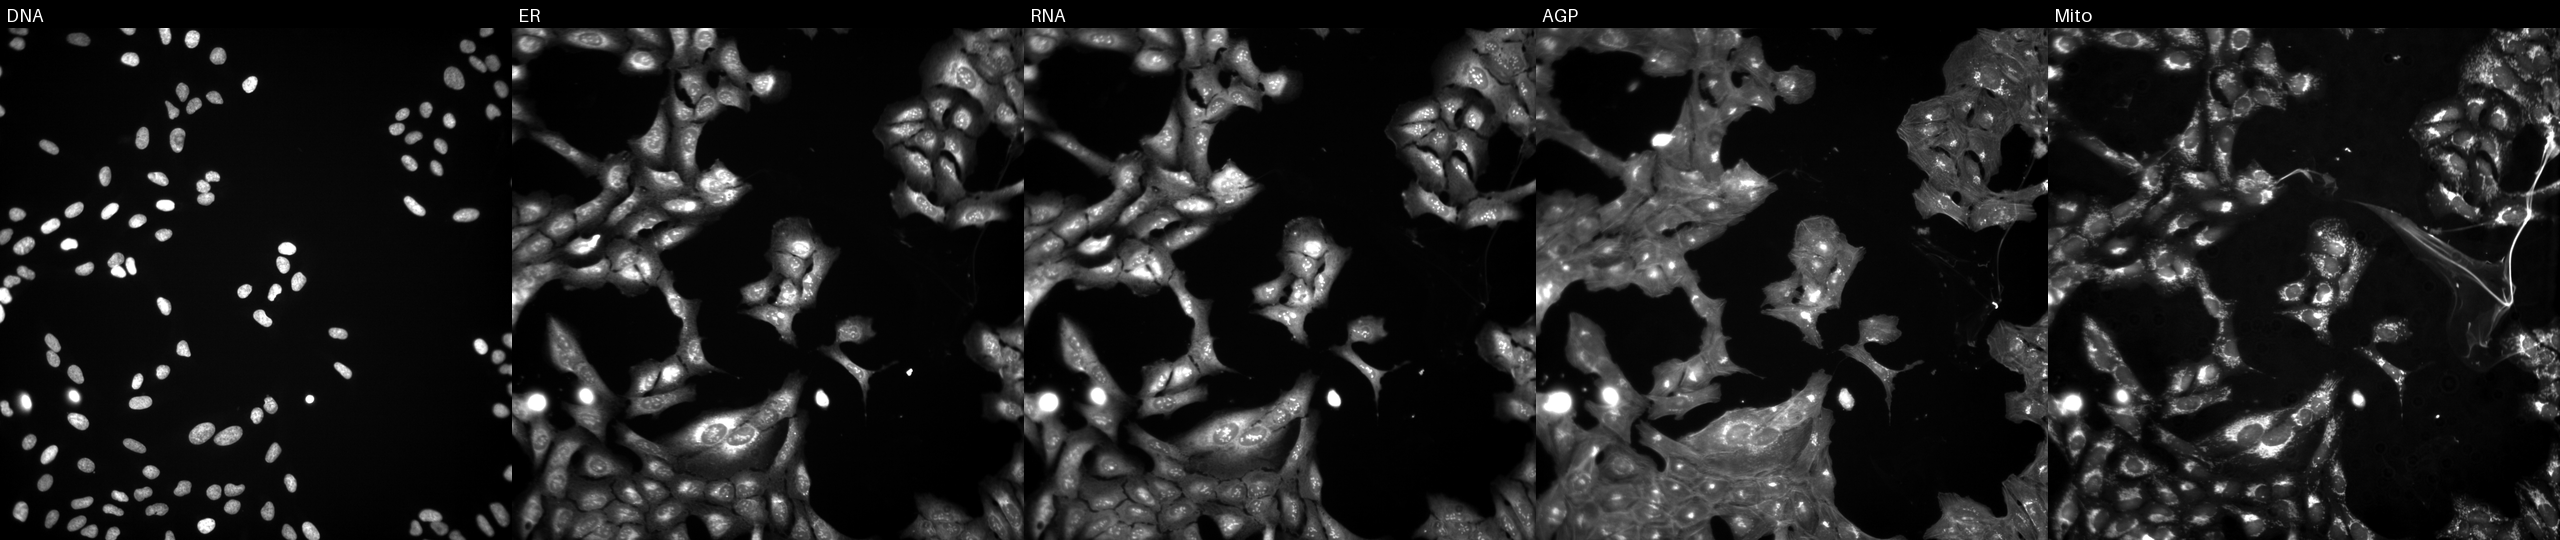
JUMP Cell Painting — TARGET2 plate. U2OS cells perturbed with a small-molecule compound (InChIKey RRGUKTPIGVIEKM-UHFFFAOYSA-N) (JUMP id JCP2022_080224). Panels show, left to right, DNA, ER, RNA, AGP, and Mito.